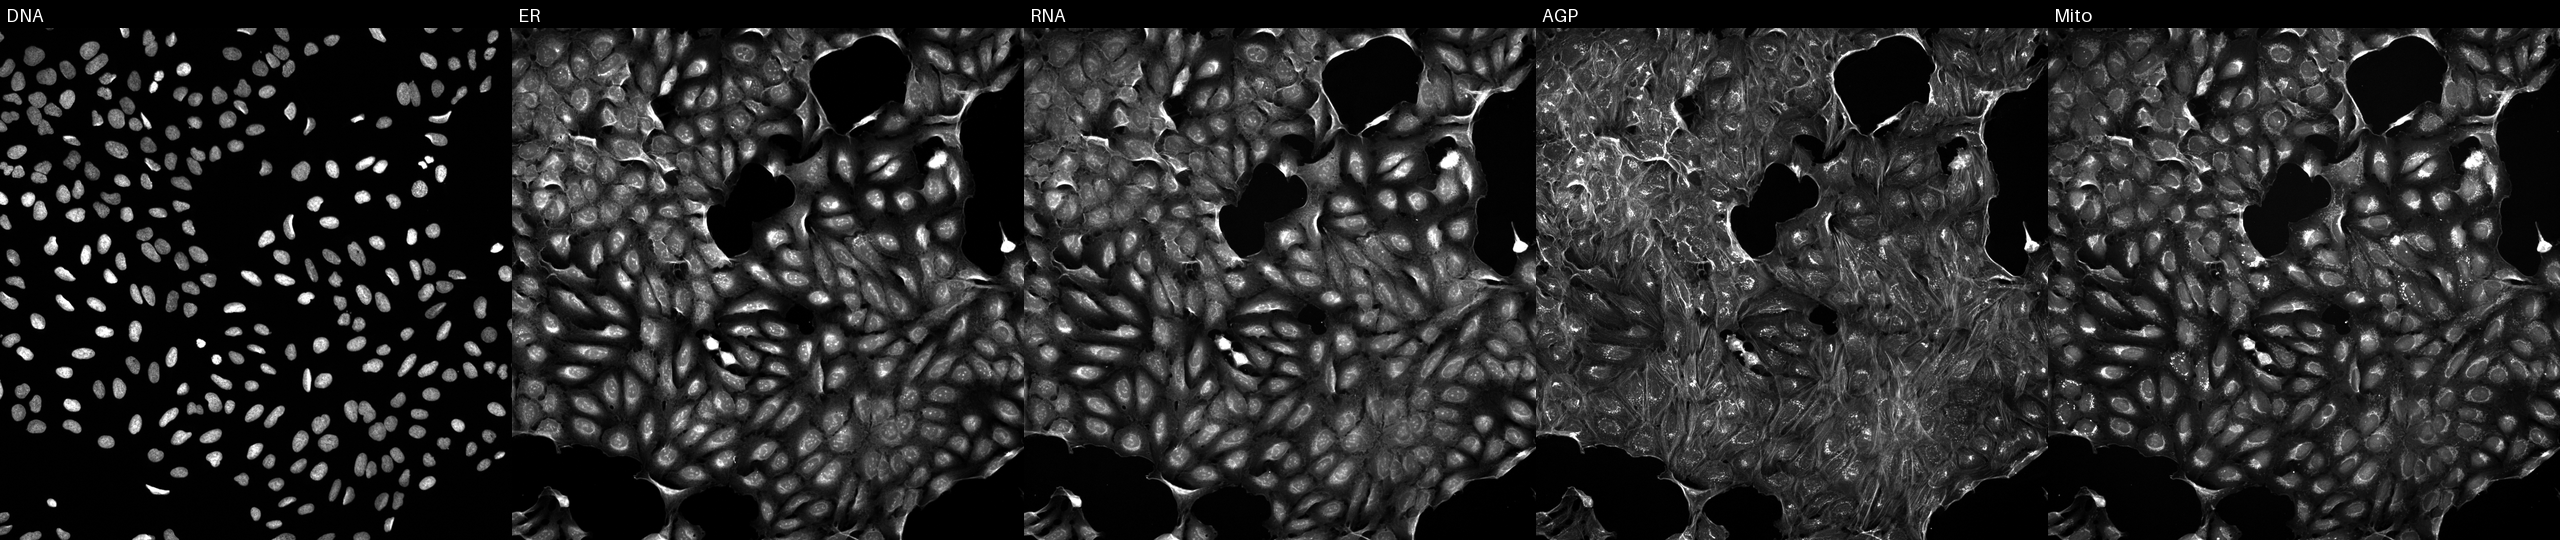
This image strip shows the five Cell Painting channels for a single field of U2OS cells exposed to DMSO alone as a negative control. The five panels, left to right, show DNA, ER, RNA, AGP, and Mito.